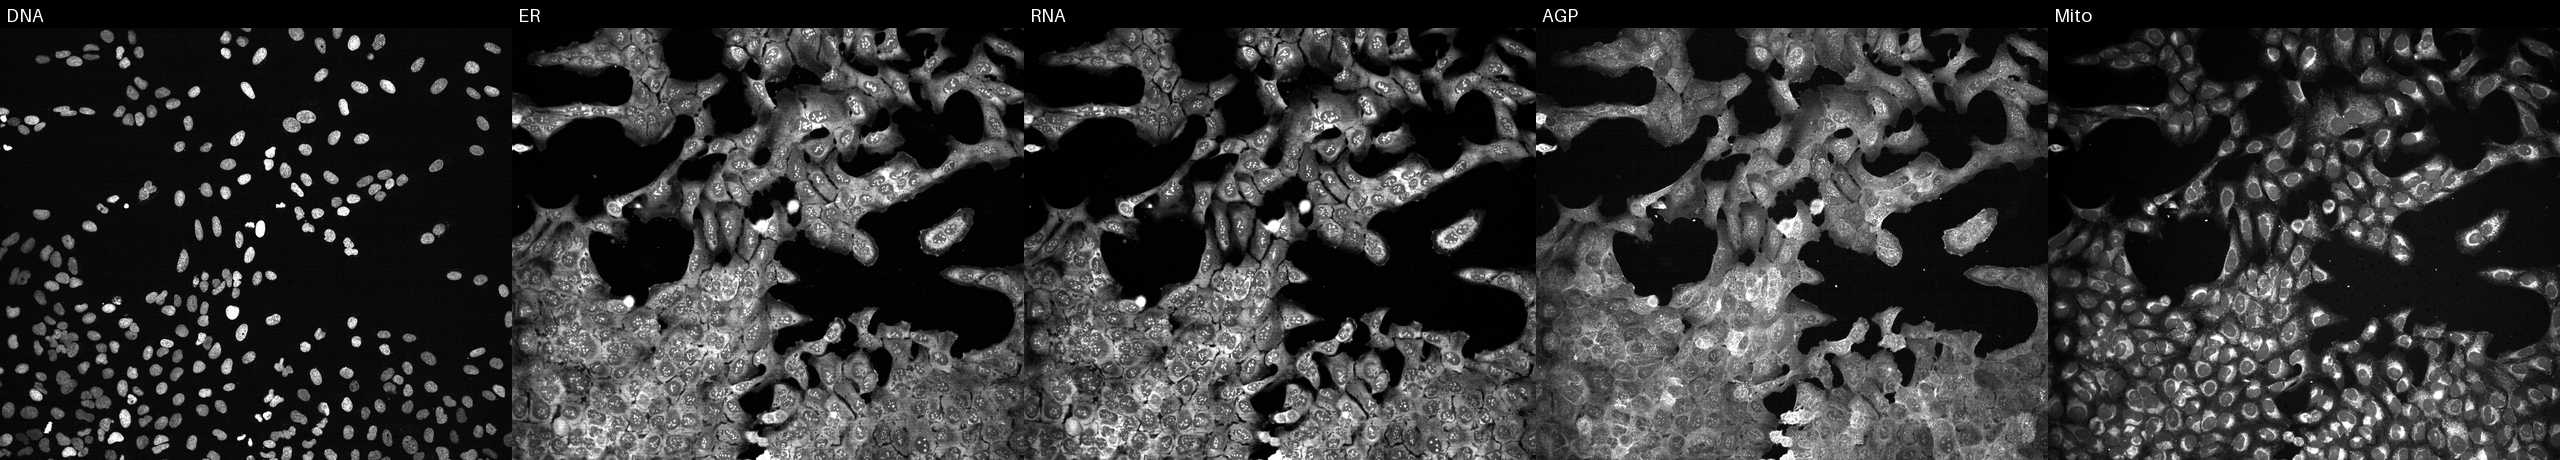
Five-channel Cell Painting image of U2OS cells following CRISPR knockout of PDIA4 (JUMP id JCP2022_805017). From left to right: DNA (nuclei); ER (endoplasmic reticulum); RNA (nucleoli and cytoplasmic RNA); AGP (actin cytoskeleton, Golgi, and plasma membrane); Mito (mitochondria).